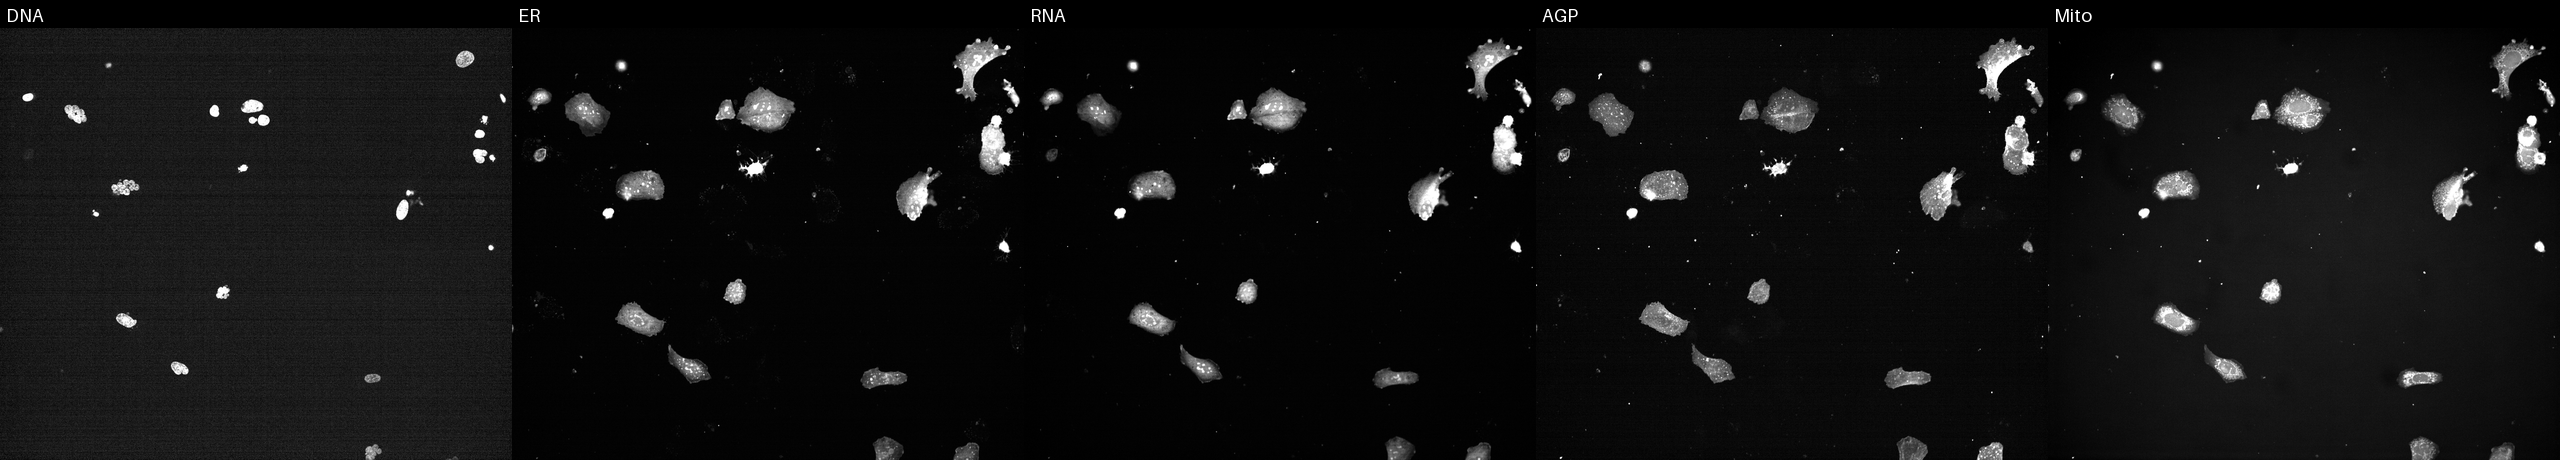
The five panels, left to right, show DNA (nuclei); ER (endoplasmic reticulum); RNA (nucleoli and cytoplasmic RNA); AGP (actin cytoskeleton, Golgi, and plasma membrane); Mito (mitochondria). U2OS osteosarcoma cells perturbed with a small-molecule compound [SMILES: CCCC(N=c1[nH]c(-c2ccc(NC(=O)NCC)c(OC)c2)ncc1C)c1cccnc1] (JUMP id JCP2022_056401). Cell Painting assay, JUMP-CP dataset.